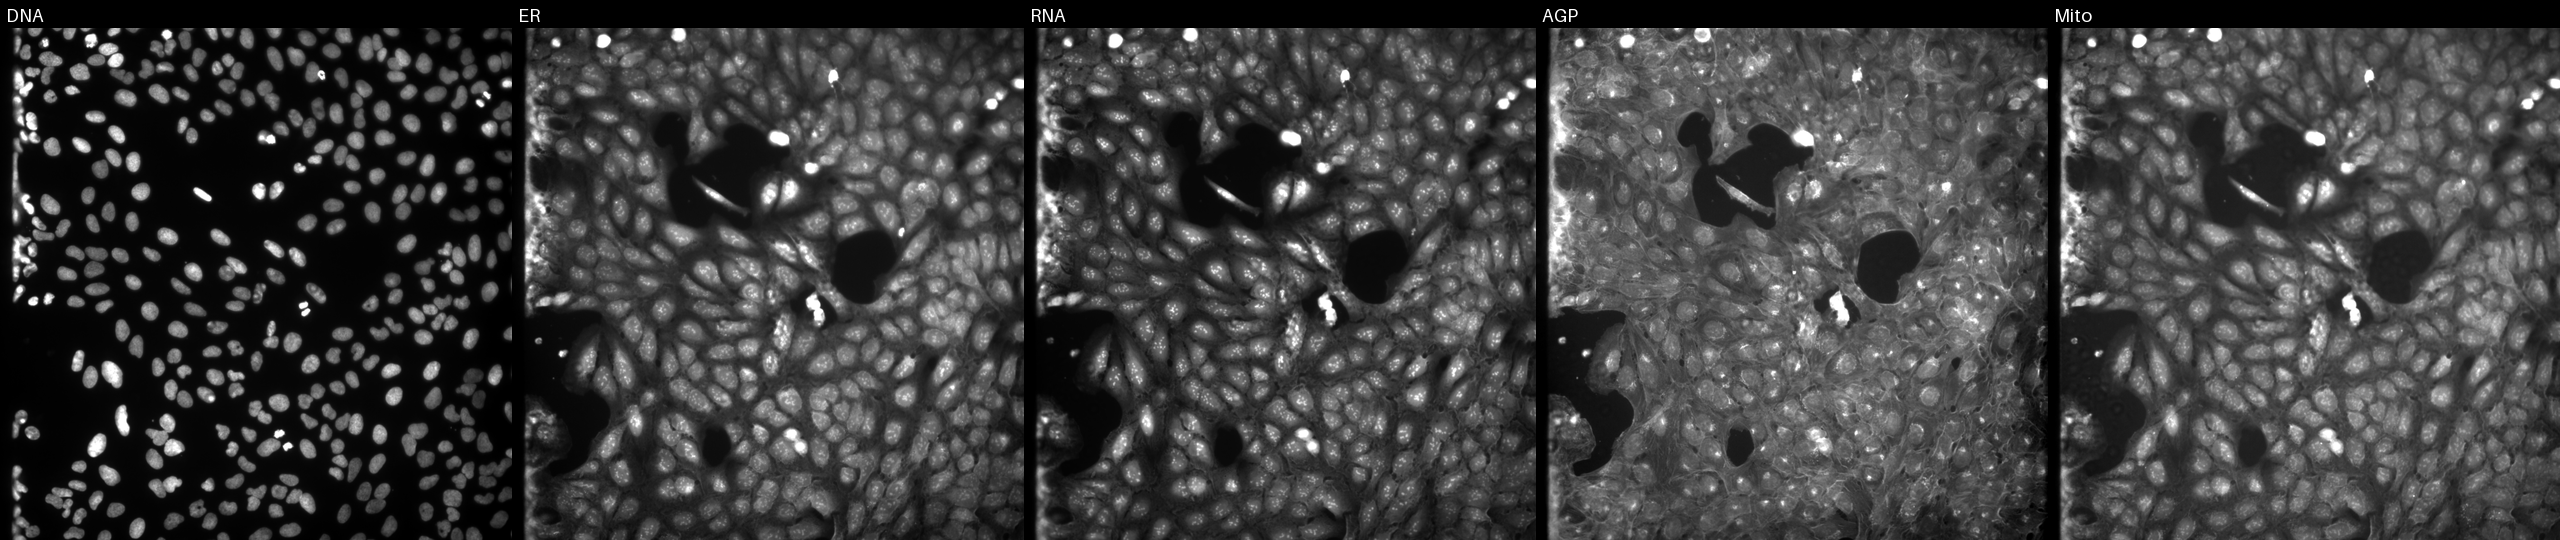
Five-channel Cell Painting image of U2OS cells treated with a small-molecule compound (InChIKey DGOJGYLHGQHSQH-UHFFFAOYSA-N) [SMILES: CC1(C)Cc2c(c(N3CCOCC3)nc3sc(C(=O)c4ccccc4)c(N)c23)CO1] (JUMP id JCP2022_015797). The five panels, left to right, show Hoechst 33342, concanavalin A, SYTO 14, phalloidin and WGA, MitoTracker.